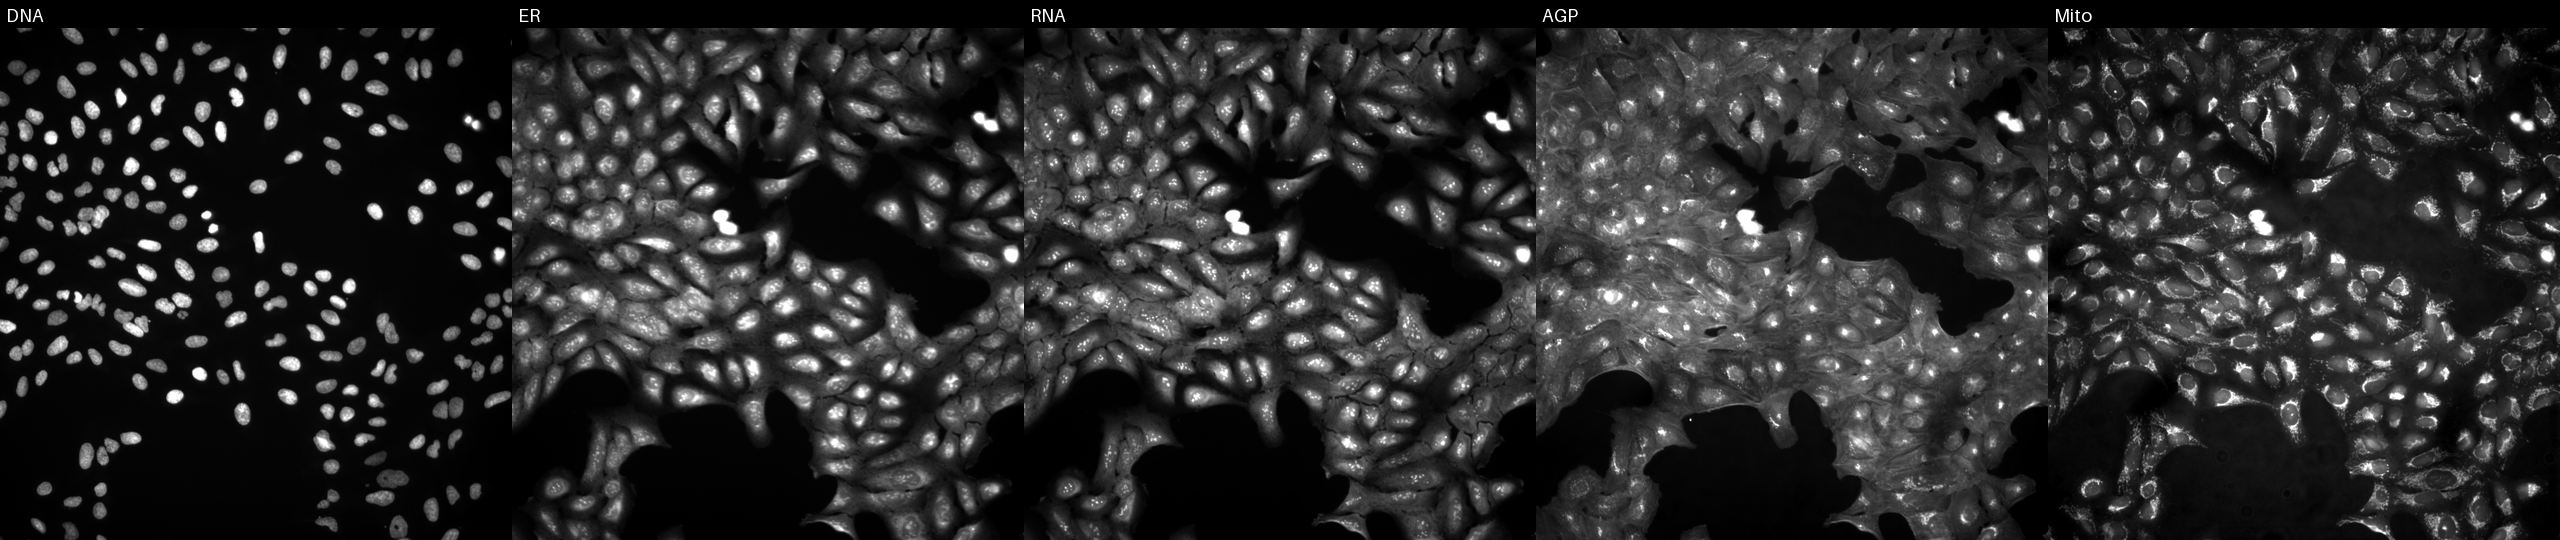
This image strip shows the five Cell Painting channels for a single field of U2OS cells untreated (empty-well control) (JUMP id JCP2022_999999). From left to right: DNA, ER, RNA, AGP, and Mito.